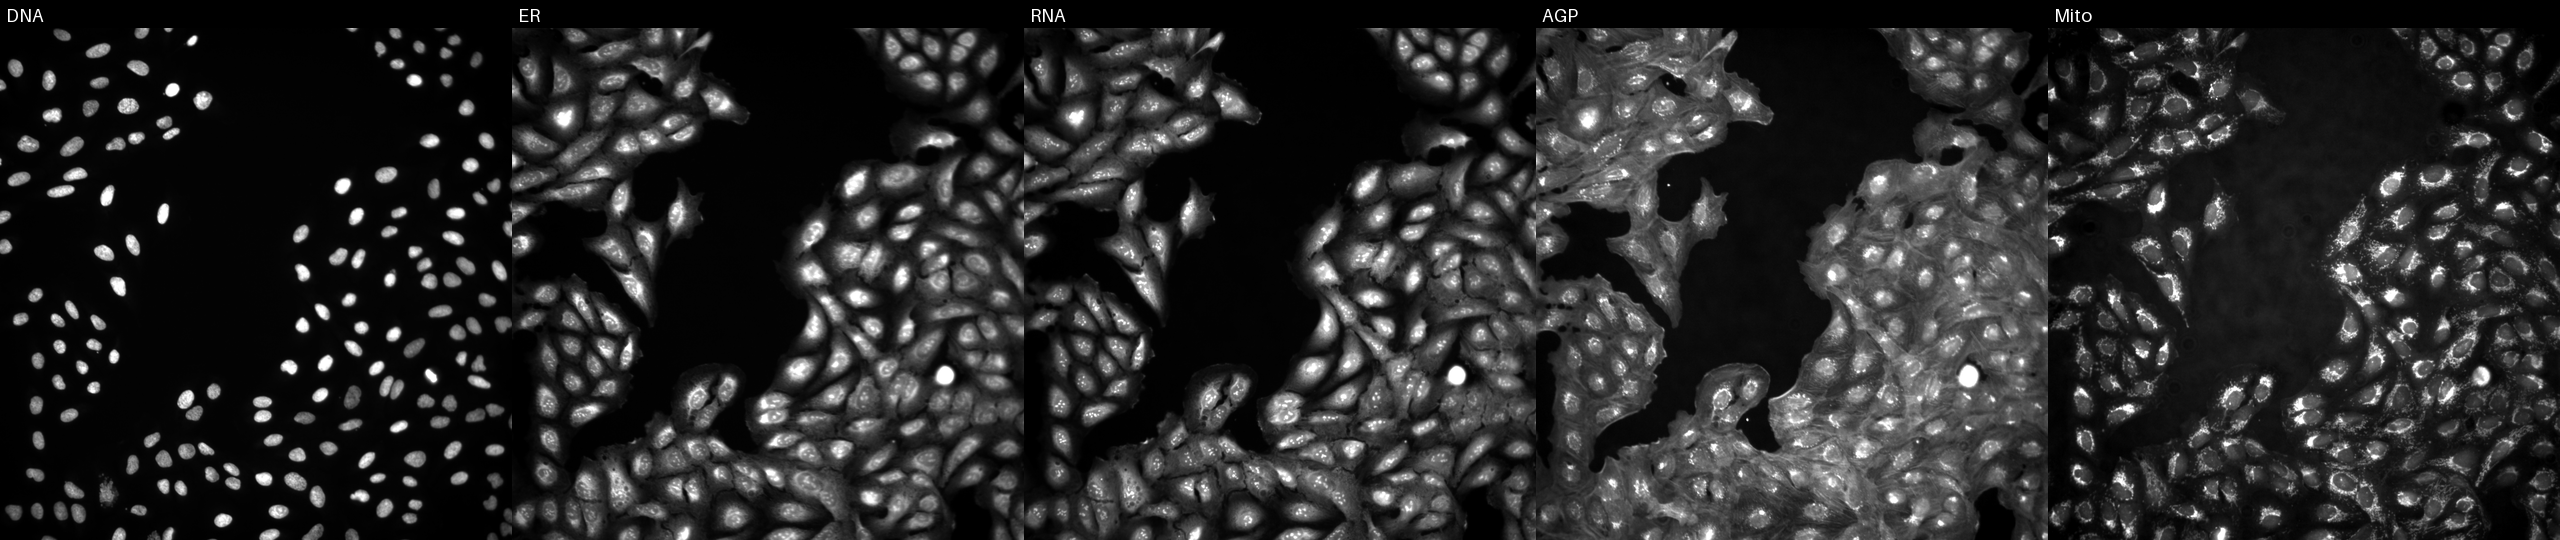
JUMP Cell Painting — ORF plate. U2OS cells untreated (empty-well control). From left to right: DNA, ER, RNA, AGP, and Mito. Source 4, plate BR00124793, well J23.